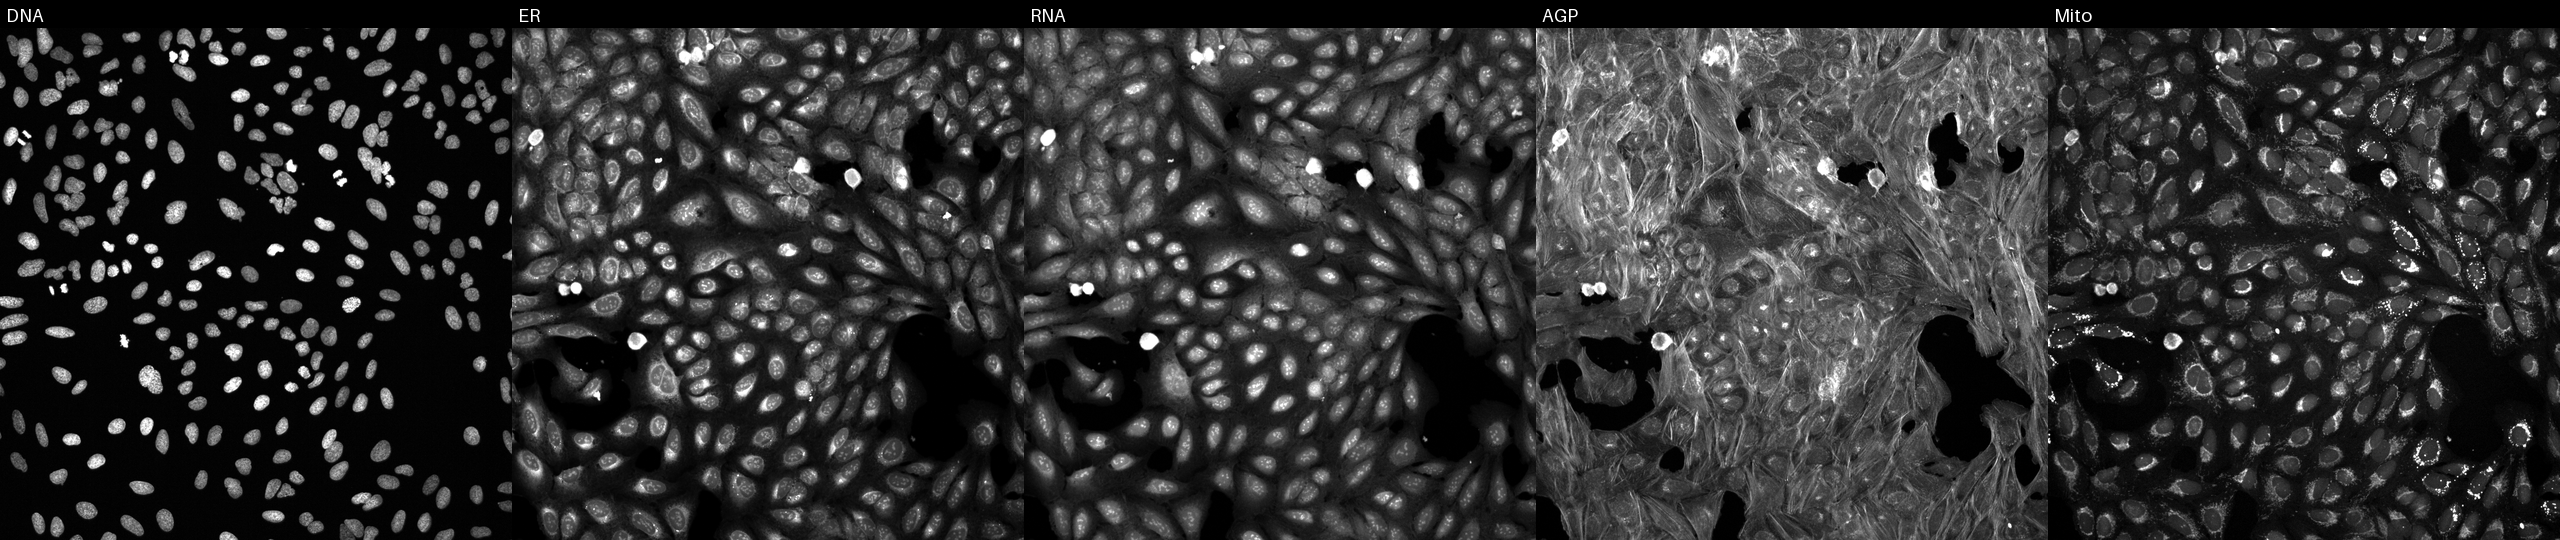
U2OS cells, Cell Painting assay, treated with a small-molecule compound. Panels show, left to right, Hoechst 33342, concanavalin A, SYTO 14, phalloidin and WGA, MitoTracker. Each panel is percentile-stretched 16-bit fluorescence.